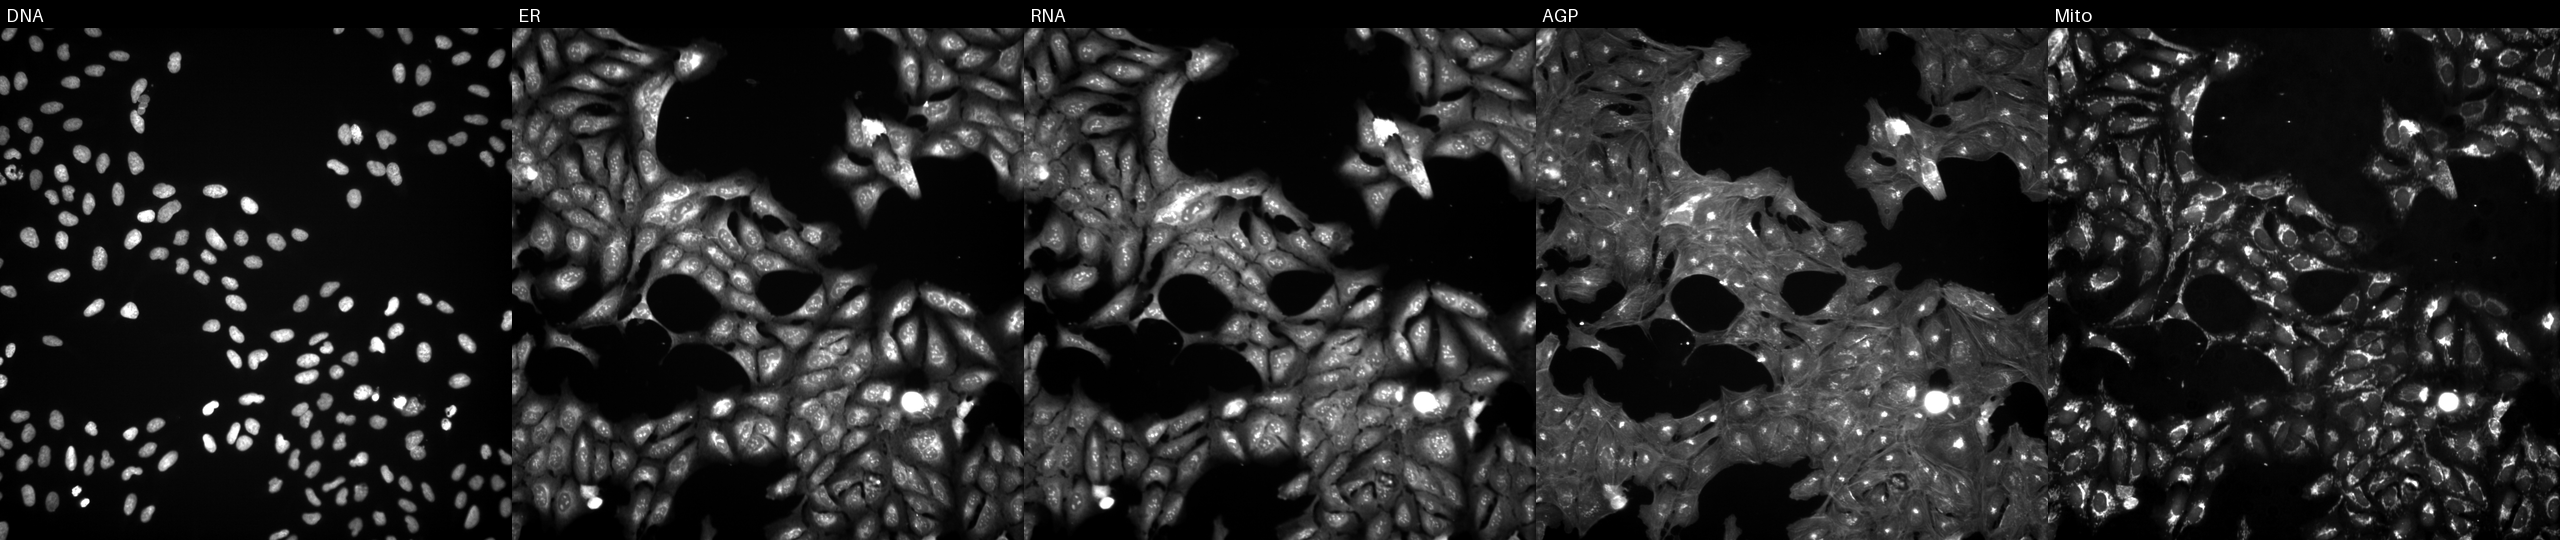
Five-channel Cell Painting image of U2OS cells treated with DMSO vehicle only (negative control). Channels (left→right): DNA, ER, RNA, AGP, and Mito.